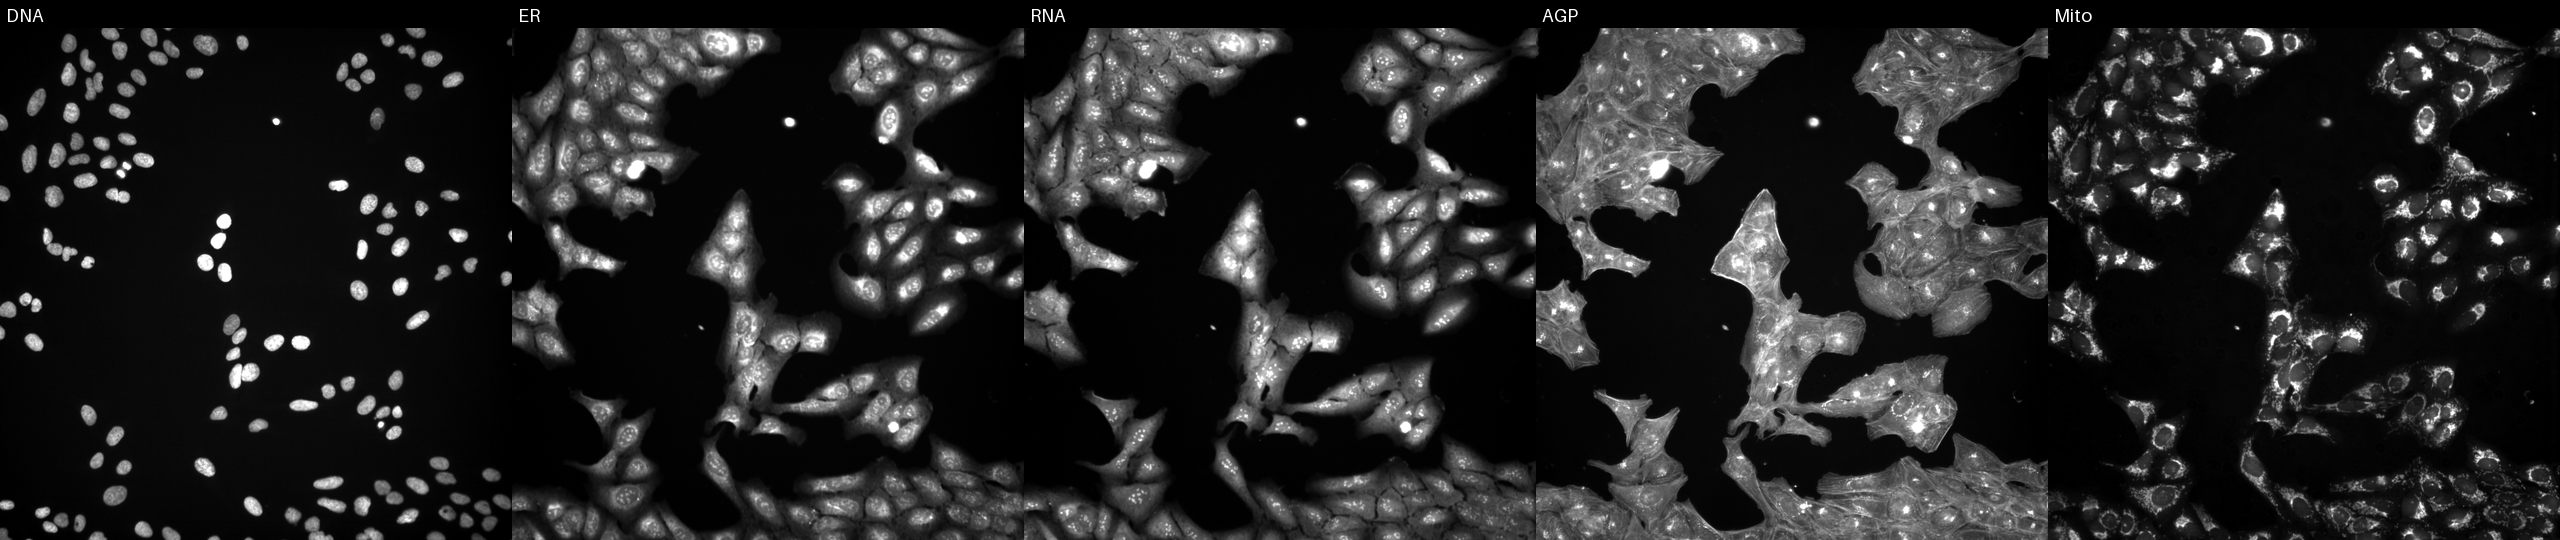
This image strip shows the five Cell Painting channels for a single field of U2OS cells perturbed with a small-molecule compound (InChIKey VGZSUPCWNCWDAN-UHFFFAOYSA-N) (JUMP id JCP2022_093901). Panels show, left to right, DNA, ER, RNA, AGP, and Mito. Source 3, plate JCPQC051, well M08.